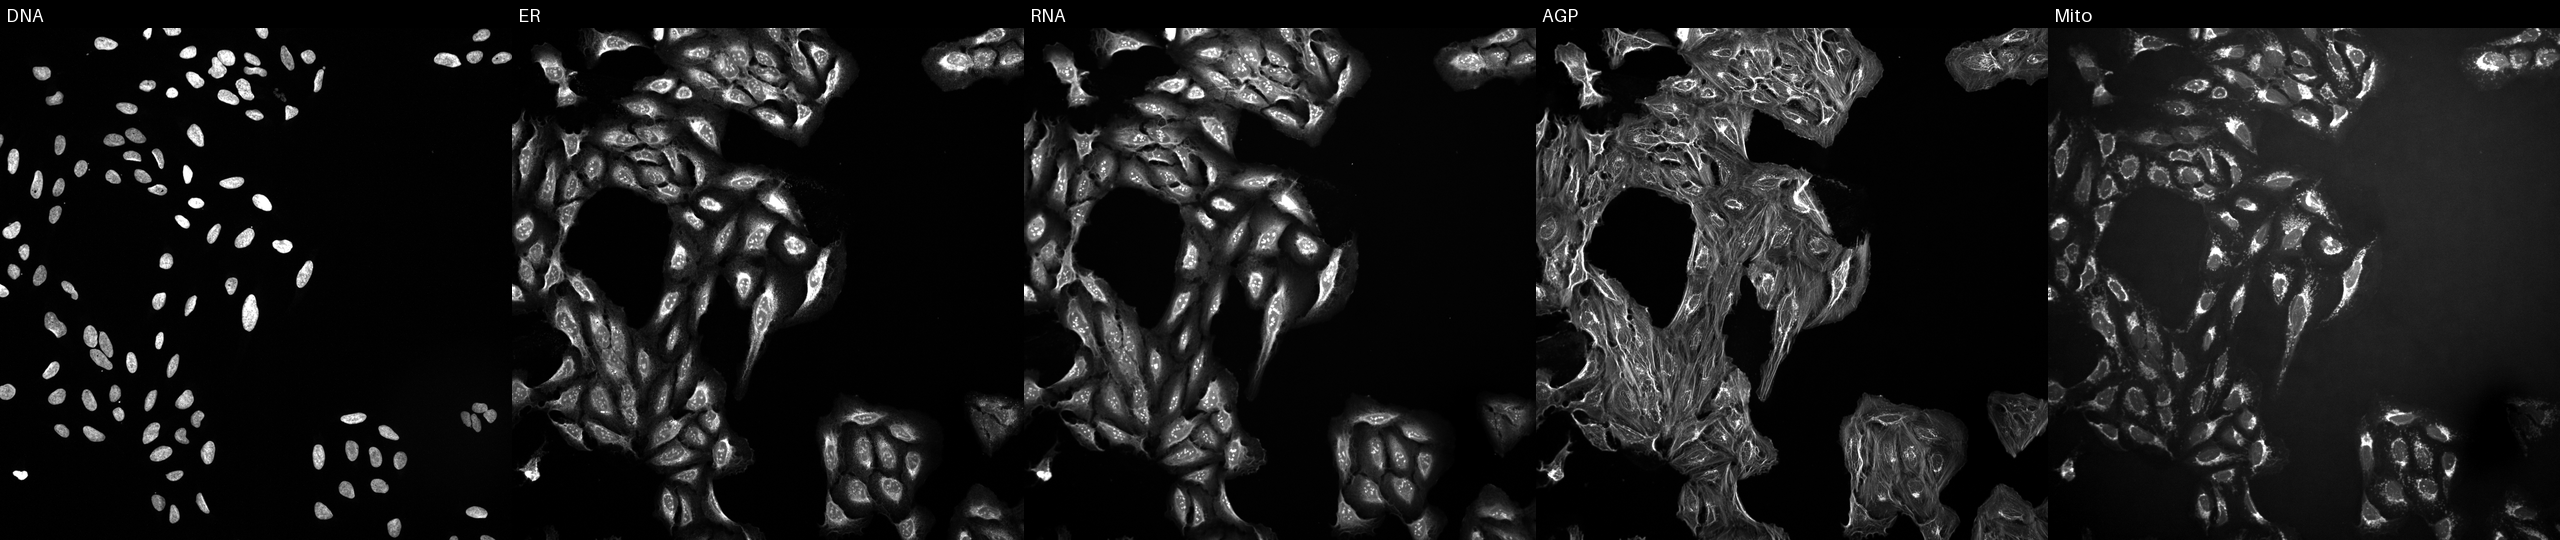
Five-channel Cell Painting image of U2OS cells perturbed with a small-molecule compound (InChIKey BOFQWVMAQOTZIW-UHFFFAOYSA-N) [SMILES: O=C(O)c1ccc(-n2nc(-c3ccccc3O)nc2-c2ccccc2O)cc1] (JUMP id JCP2022_007613). From left to right: DNA (nuclei); ER (endoplasmic reticulum); RNA (nucleoli and cytoplasmic RNA); AGP (actin cytoskeleton, Golgi, and plasma membrane); Mito (mitochondria). Source 10, plate Dest210727-153003, well D04.